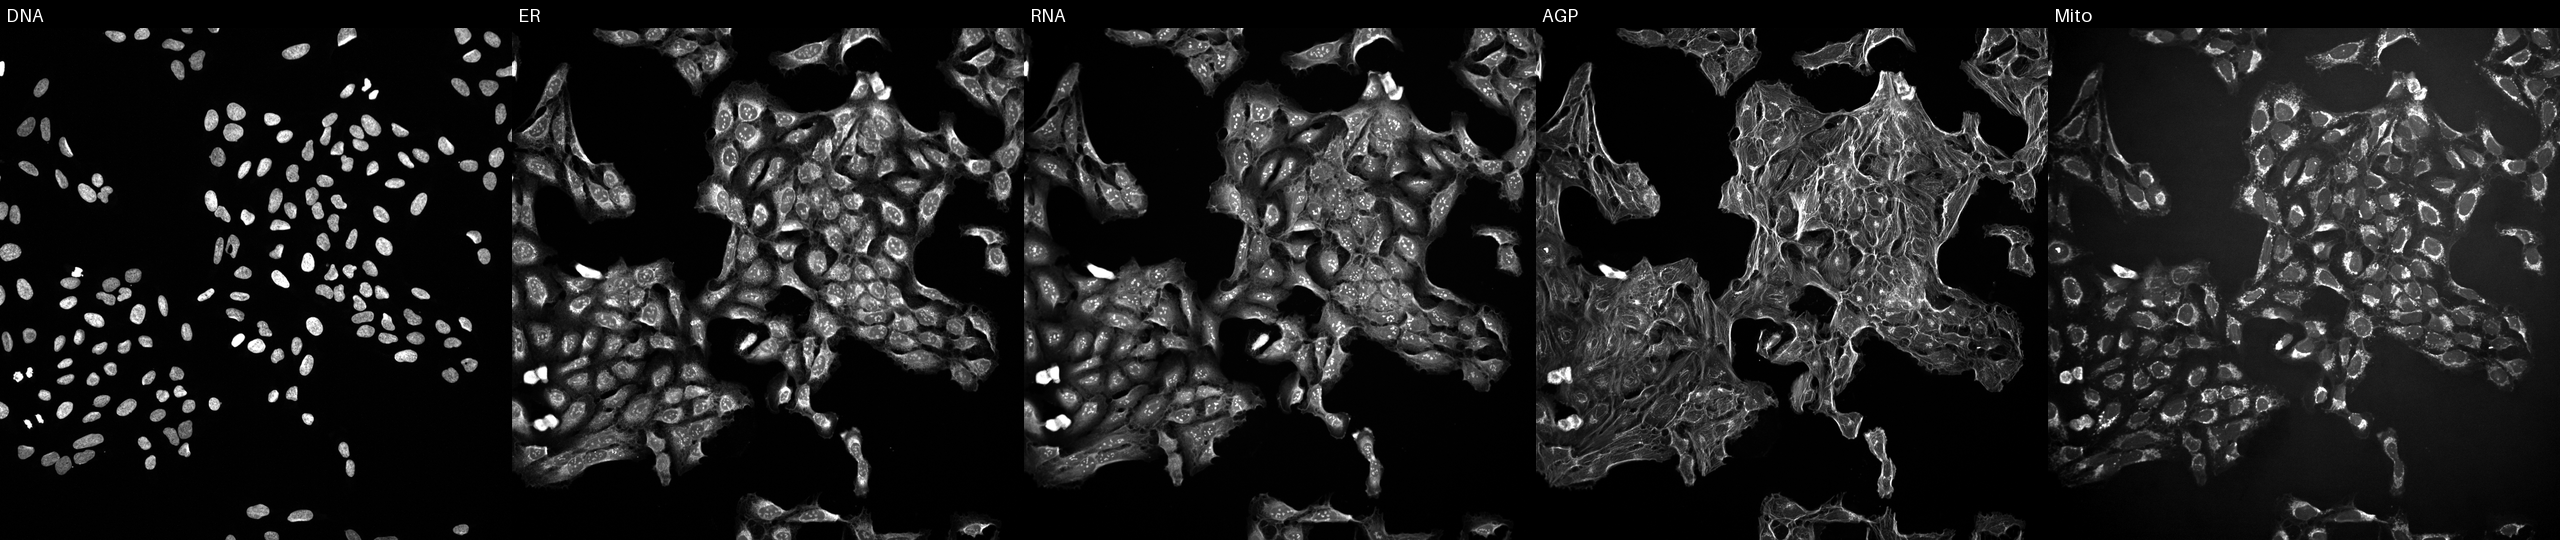
JUMP Cell Painting — TARGET2 plate. U2OS cells perturbed with a small-molecule compound (InChIKey WDENQIQQYWYTPO-UHFFFAOYSA-N). Channels (left→right): Hoechst 33342, concanavalin A, SYTO 14, phalloidin and WGA, MitoTracker. Source 10, plate Dest210727-153003, well P07.